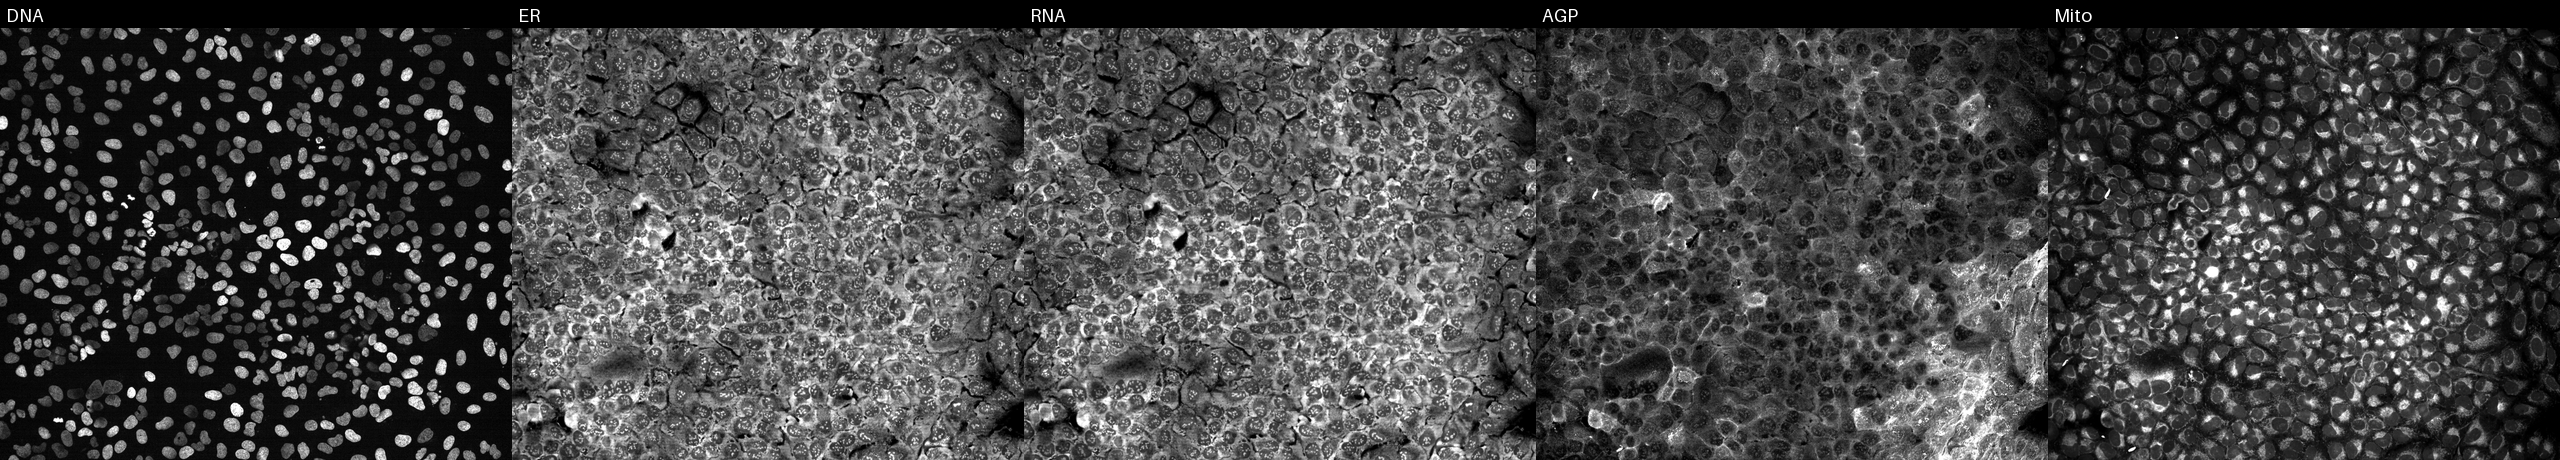
U2OS cells, Cell Painting assay, with LCN12 knocked out by CRISPR (JUMP id JCP2022_803790). From left to right: DNA, ER, RNA, AGP, and Mito. Each panel is percentile-stretched 16-bit fluorescence.